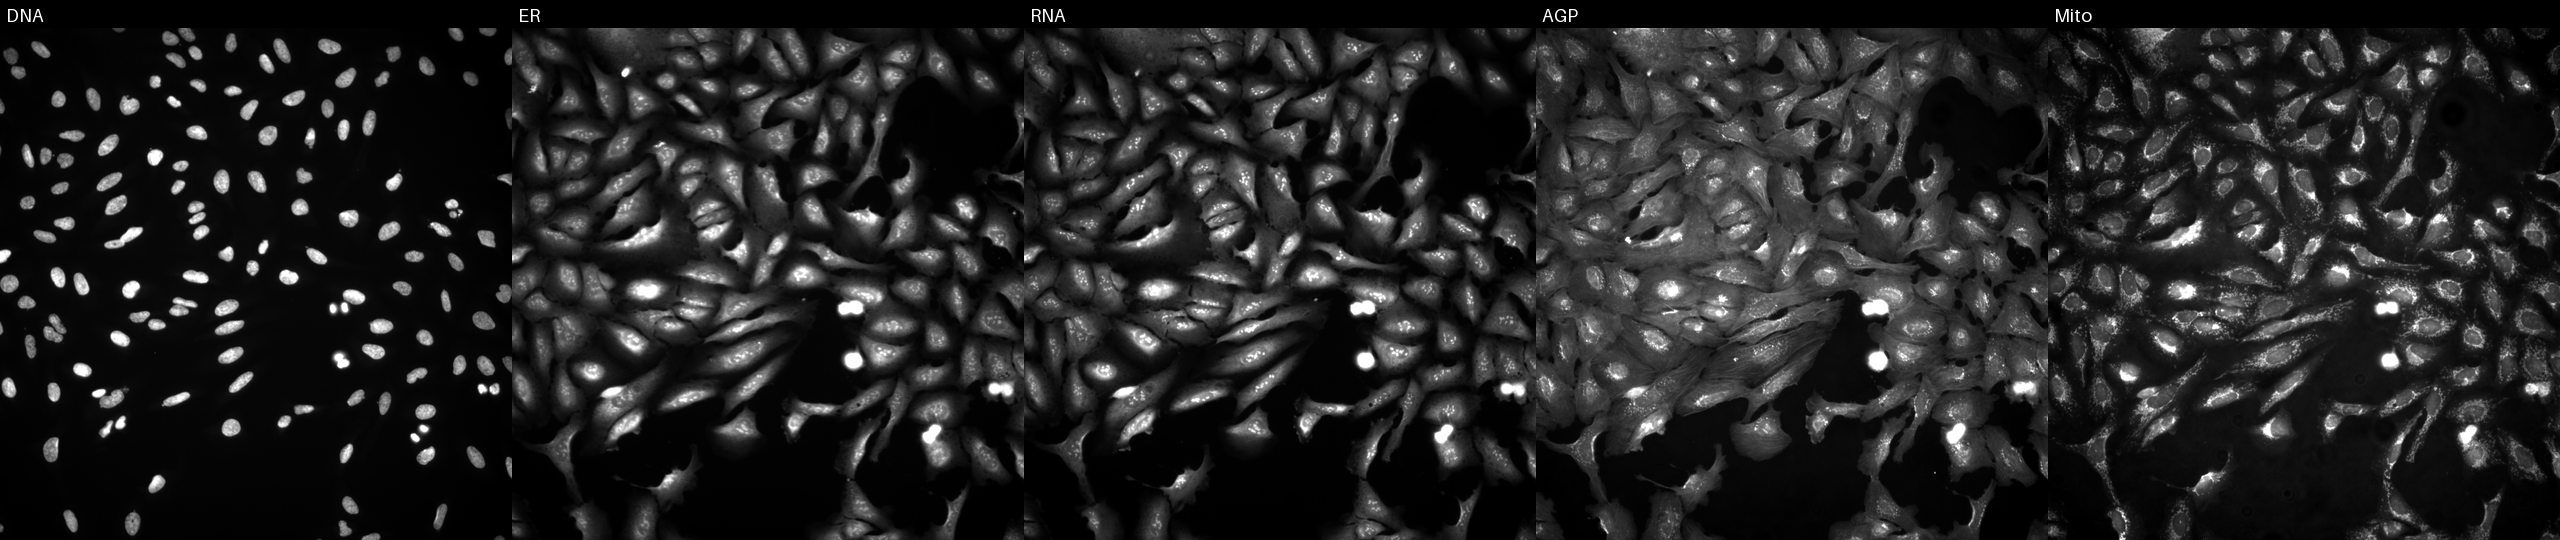
High-content fluorescence microscopy (Cell Painting). Cell line: U2OS. Perturbation: with XLOC_l2_005023 overexpressed (ORF) (JUMP id JCP2022_909699). The five panels, left to right, show Hoechst 33342, concanavalin A, SYTO 14, phalloidin and WGA, MitoTracker.